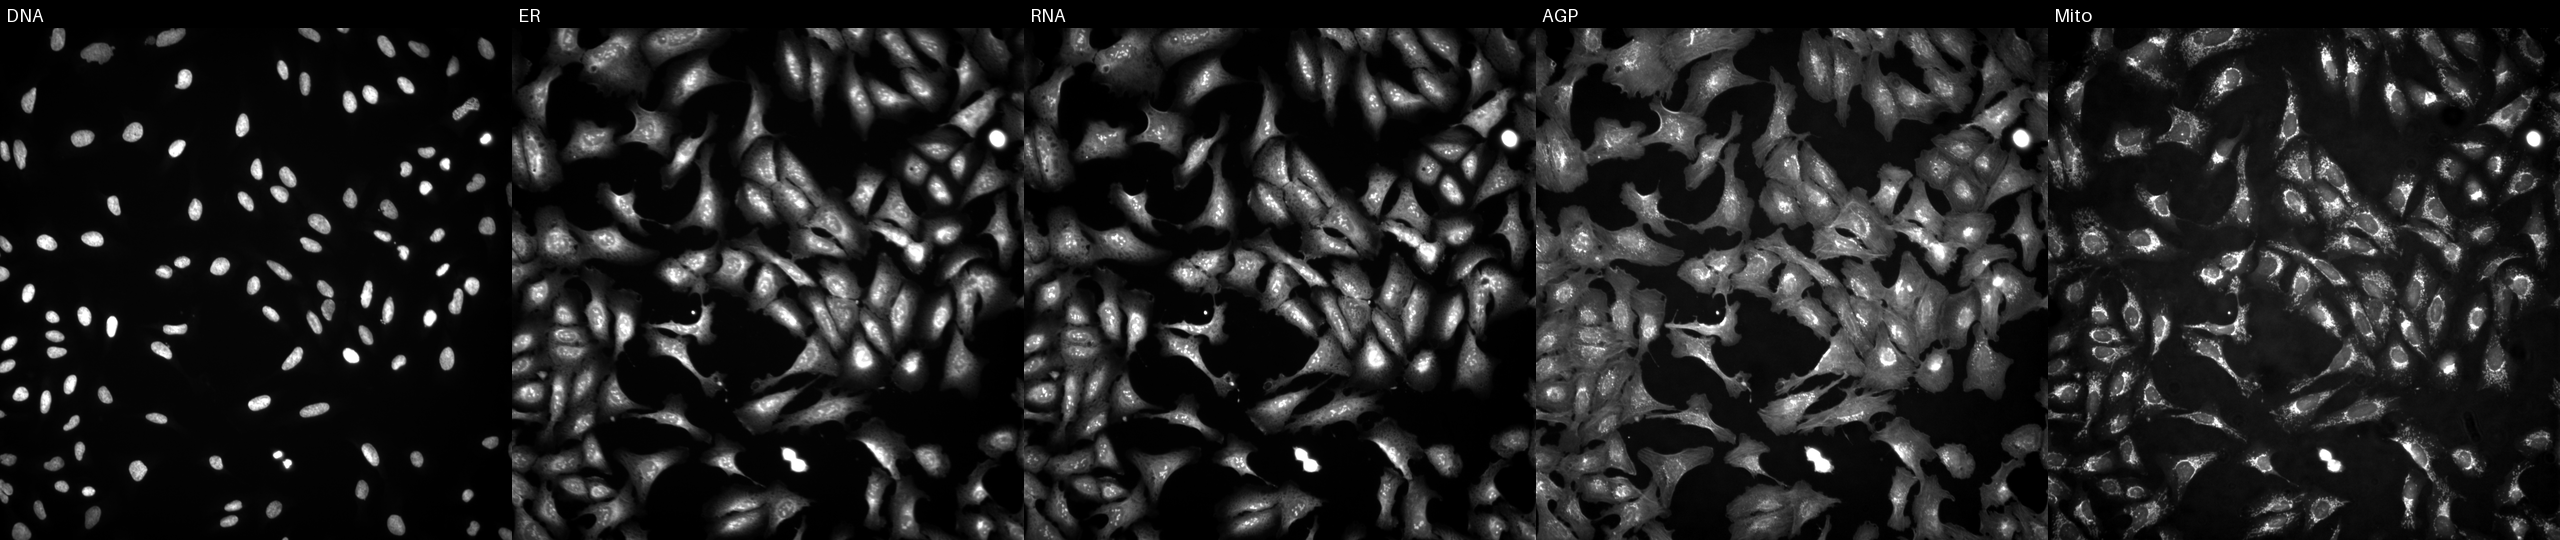
Five-channel Cell Painting image of U2OS cells transduced with an ORF construct for TMEM14B (JUMP id JCP2022_908488). From left to right: Hoechst 33342, concanavalin A, SYTO 14, phalloidin and WGA, MitoTracker.